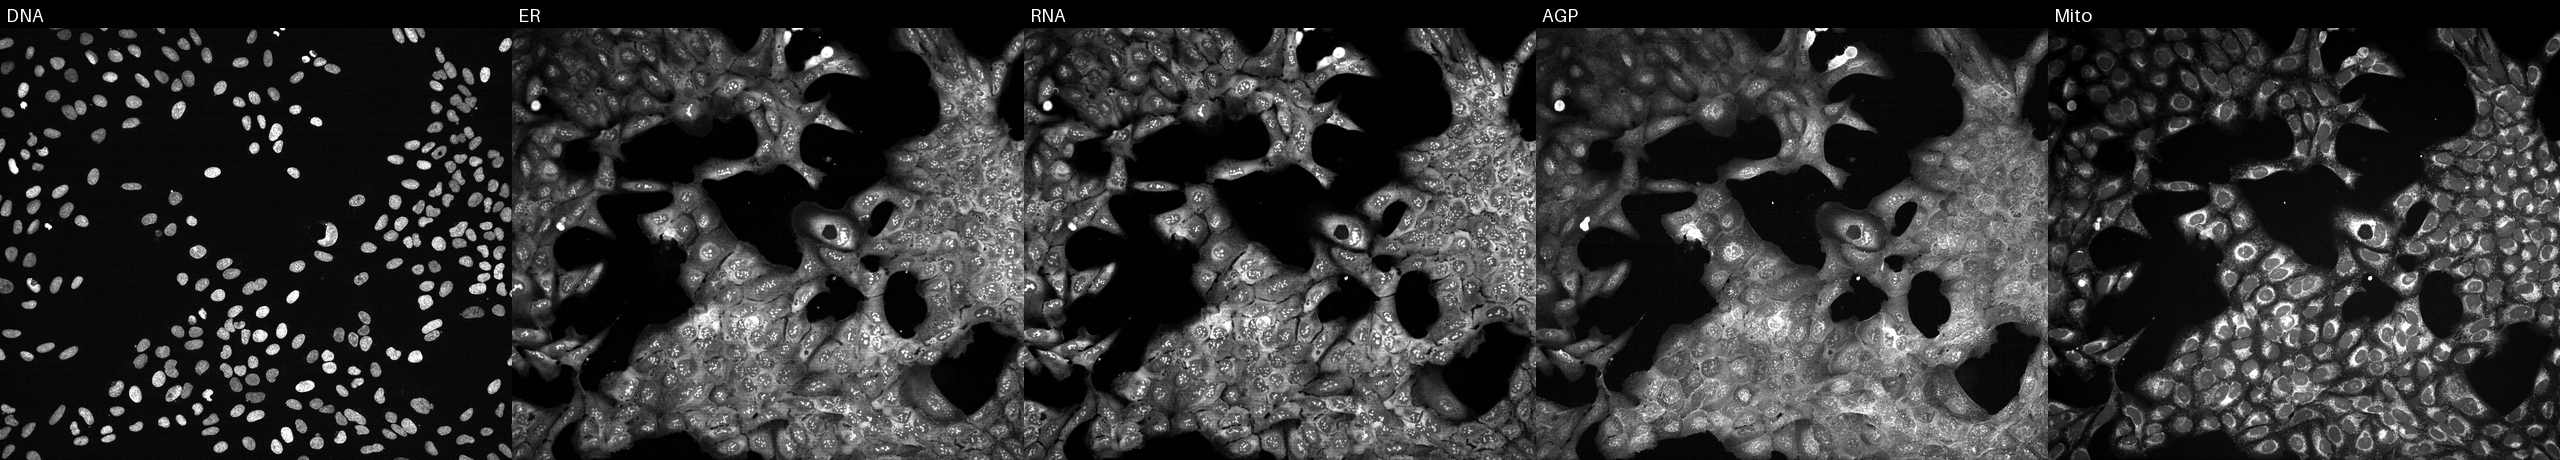
High-content fluorescence microscopy (Cell Painting). Cell line: U2OS. Perturbation: CRISPR-edited to disrupt DIRAS3. The five panels, left to right, show DNA, ER, RNA, AGP, and Mito. Source 13, plate CP-CC9-R4-04, well P19.